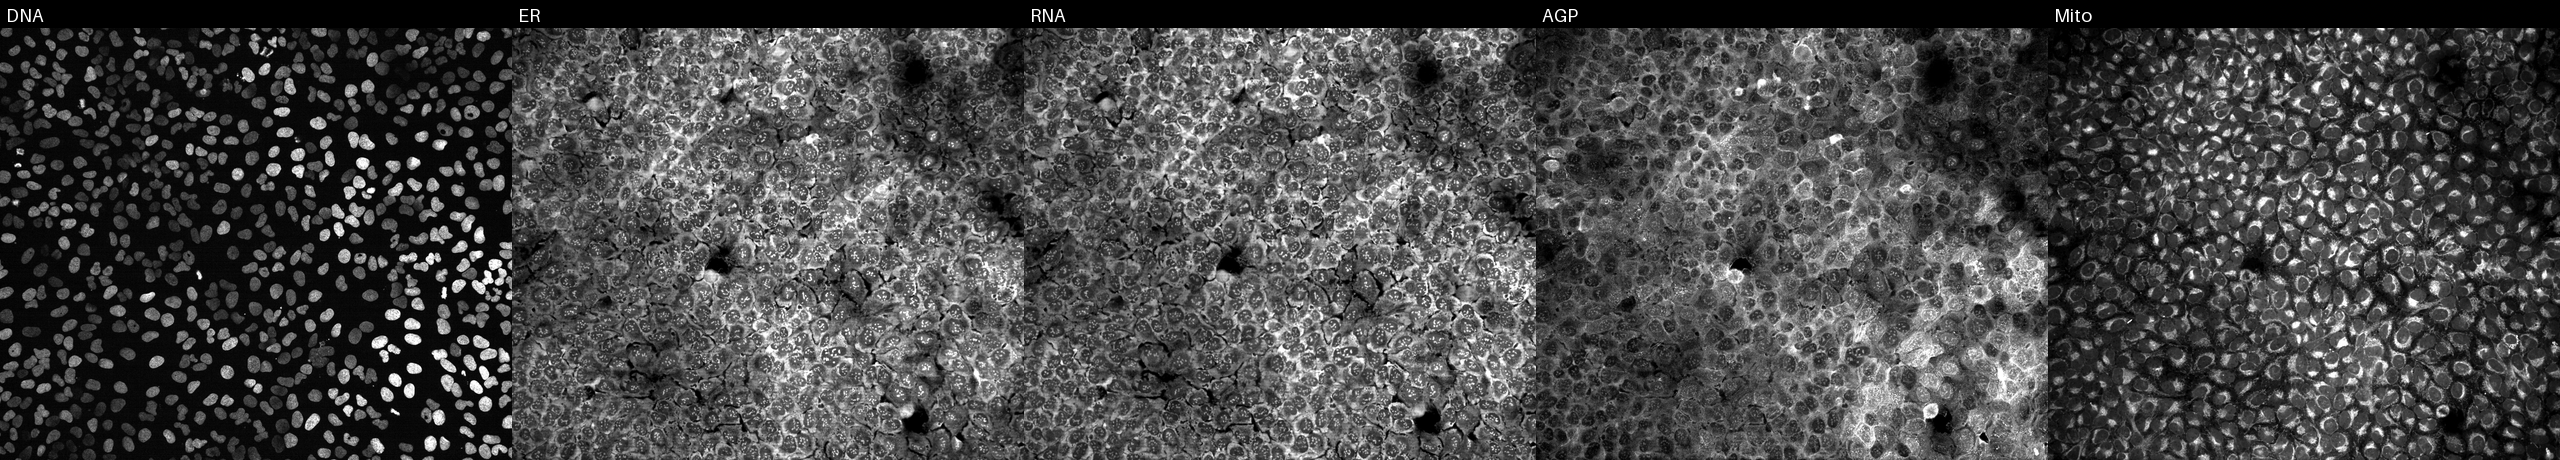
High-content fluorescence microscopy (Cell Painting). Cell line: U2OS. Perturbation: exposed to DMSO alone as a negative control. The five panels, left to right, show Hoechst 33342, concanavalin A, SYTO 14, phalloidin and WGA, MitoTracker. Source 13, plate CP-CC9-R4-03, well F02.